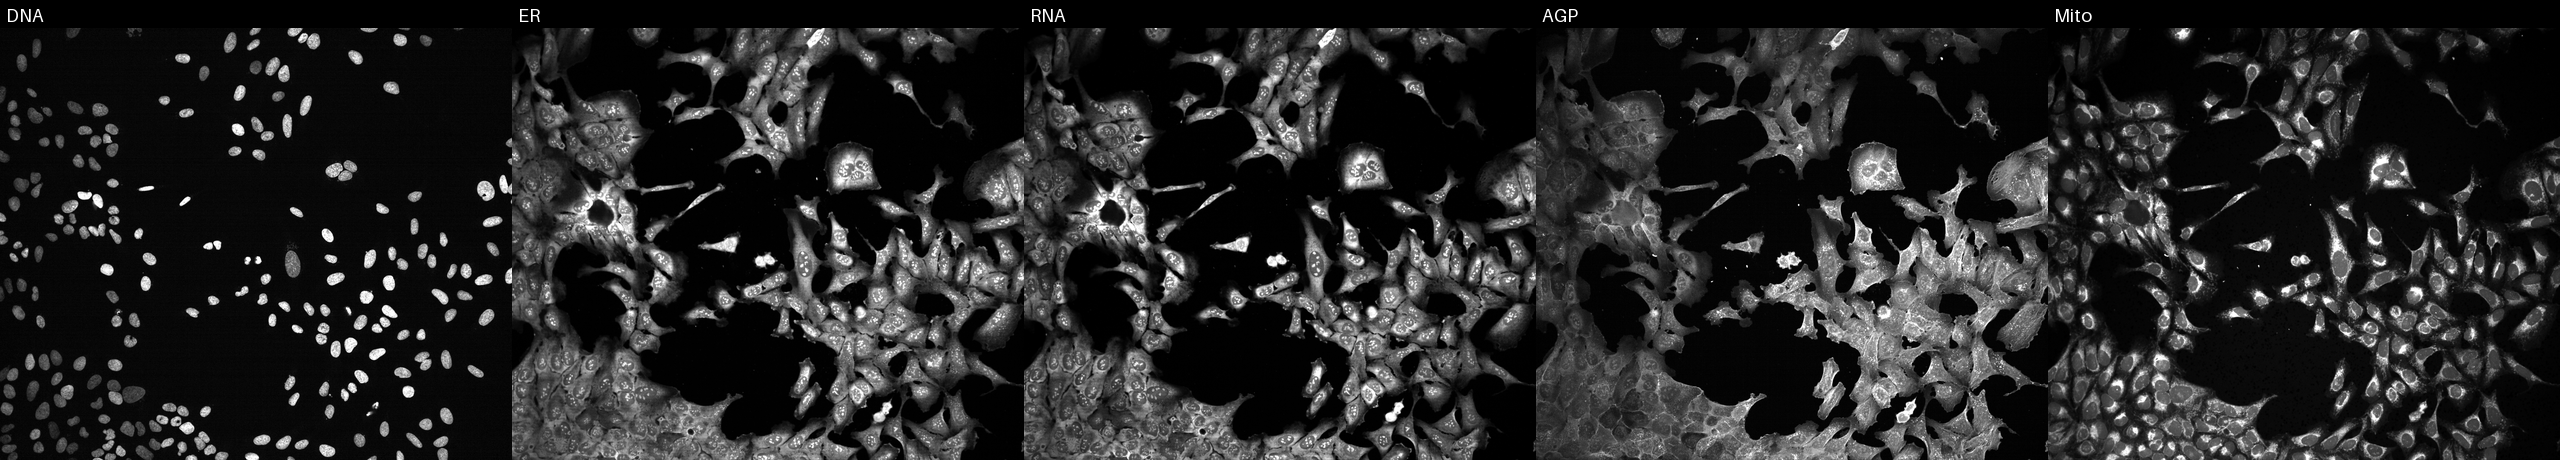
U2OS cells, Cell Painting assay, with TMPRSS15 knocked out by CRISPR (JUMP id JCP2022_807147). From left to right: DNA (nuclei); ER (endoplasmic reticulum); RNA (nucleoli and cytoplasmic RNA); AGP (actin cytoskeleton, Golgi, and plasma membrane); Mito (mitochondria). Each panel is percentile-stretched 16-bit fluorescence.